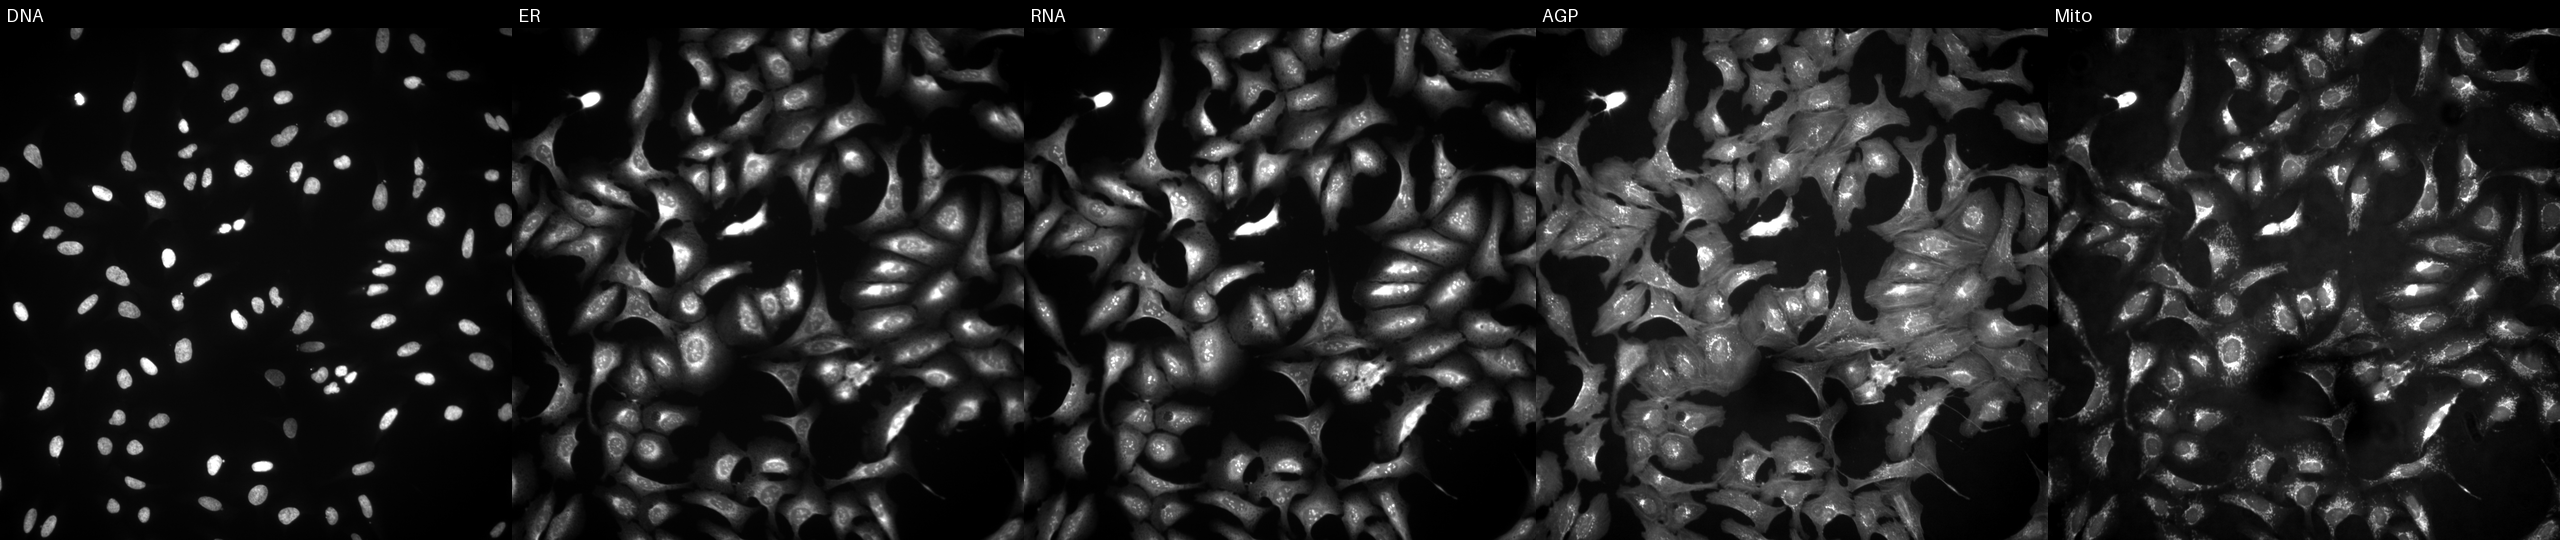
This image strip shows the five Cell Painting channels for a single field of U2OS cells overexpressing C2orf83 via ORF transduction. Panels show, left to right, Hoechst 33342, concanavalin A, SYTO 14, phalloidin and WGA, MitoTracker. Source 4, plate BR00124790, well C23.